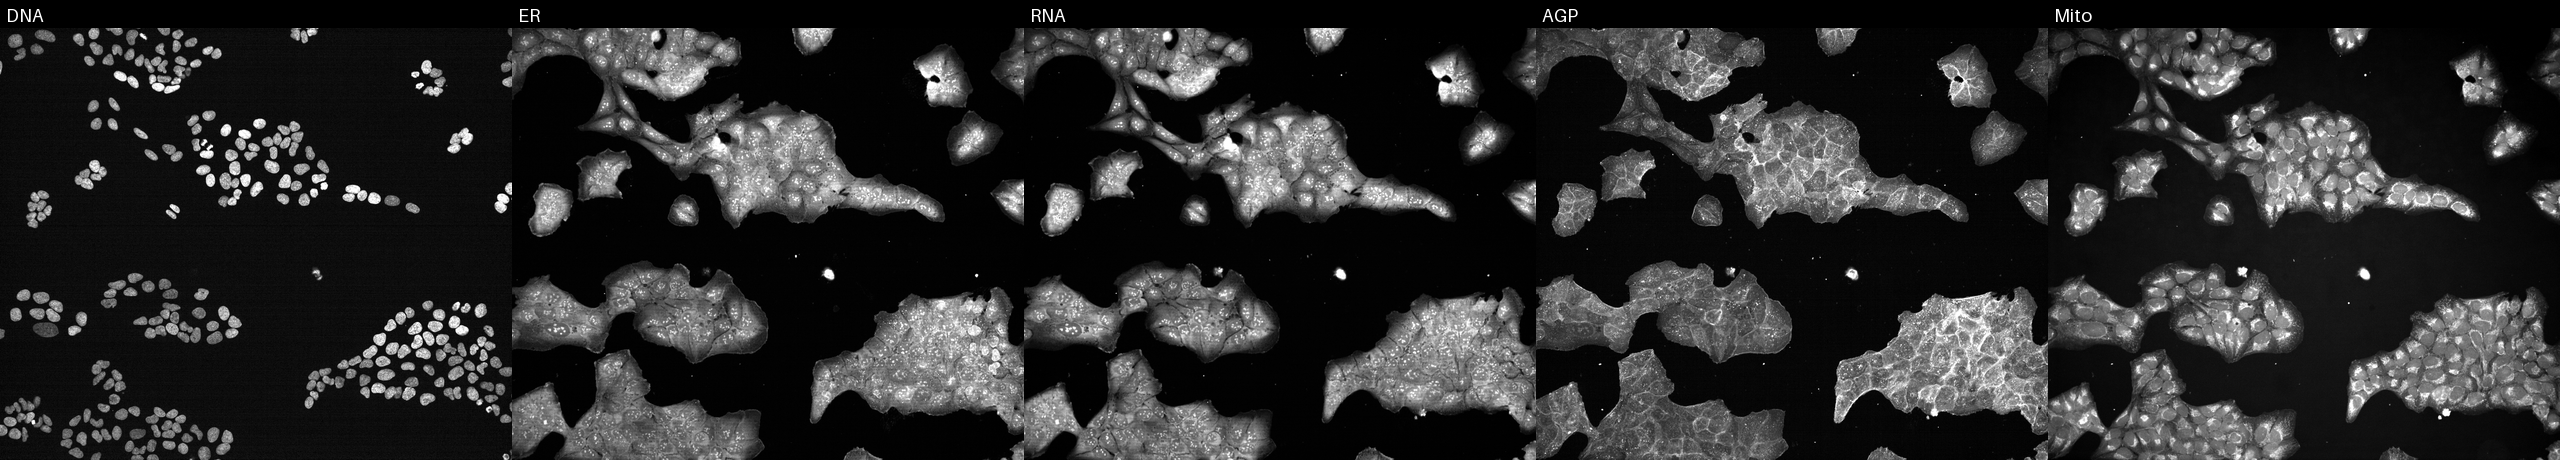
JUMP Cell Painting — TARGET2 plate. U2OS cells perturbed with a small-molecule compound (InChIKey ZVPDNRVYHLRXLX-UHFFFAOYSA-N) [SMILES: Cc1ccc(-c2nn(C(C)(C)C)c3[nH]cnc(=N)c23)cc1]. Channels (left→right): Hoechst 33342, concanavalin A, SYTO 14, phalloidin and WGA, MitoTracker.